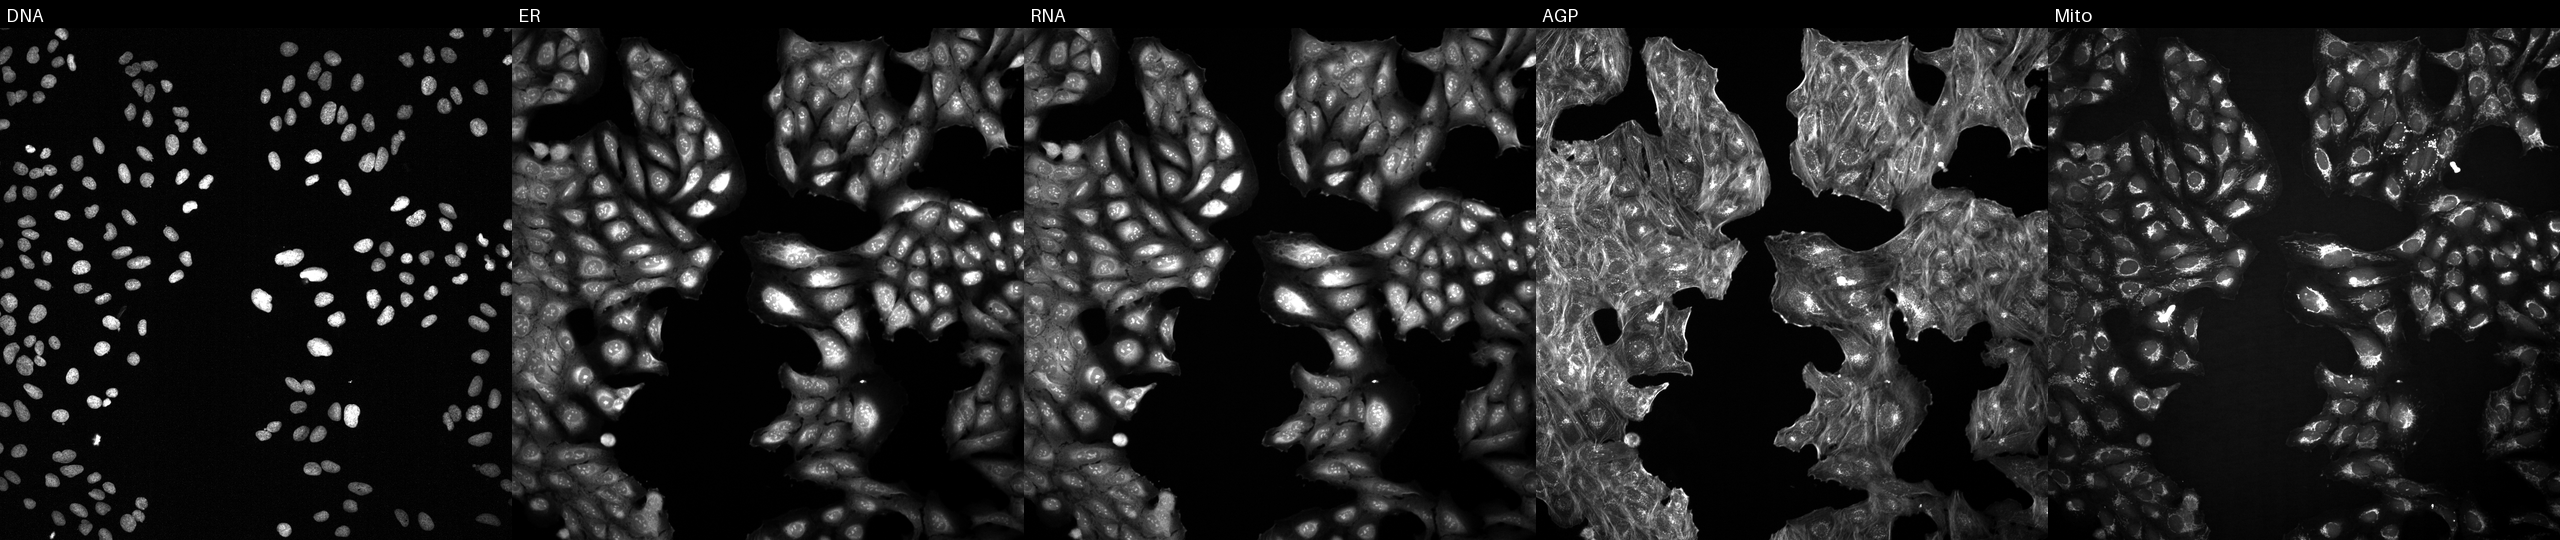
This image strip shows the five Cell Painting channels for a single field of U2OS cells with an unidentified perturbation (not annotated in JUMP metadata). Channels (left→right): DNA (nuclei); ER (endoplasmic reticulum); RNA (nucleoli and cytoplasmic RNA); AGP (actin cytoskeleton, Golgi, and plasma membrane); Mito (mitochondria).